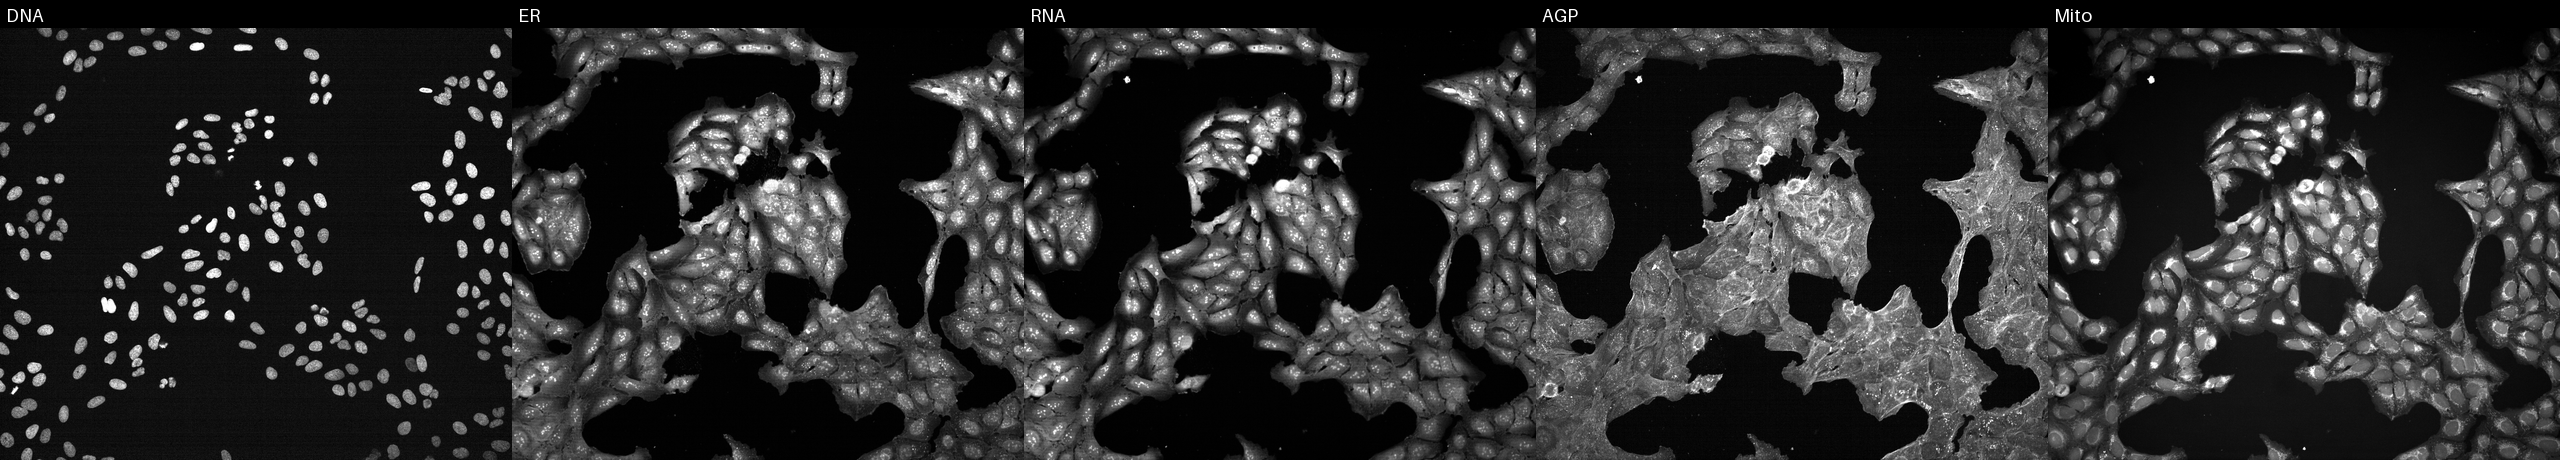
This image strip shows the five Cell Painting channels for a single field of U2OS cells treated with a small-molecule compound (InChIKey ZNNLBTZKUZBEKO-UHFFFAOYSA-N) [SMILES: COc1ccc(Cl)cc1C(=O)NCCc1ccc(S(=O)(=O)NC(=O)NC2CCCCC2)cc1]. From left to right: DNA (nuclei); ER (endoplasmic reticulum); RNA (nucleoli and cytoplasmic RNA); AGP (actin cytoskeleton, Golgi, and plasma membrane); Mito (mitochondria). Source 7, plate CP2-SC1-25, well O15.